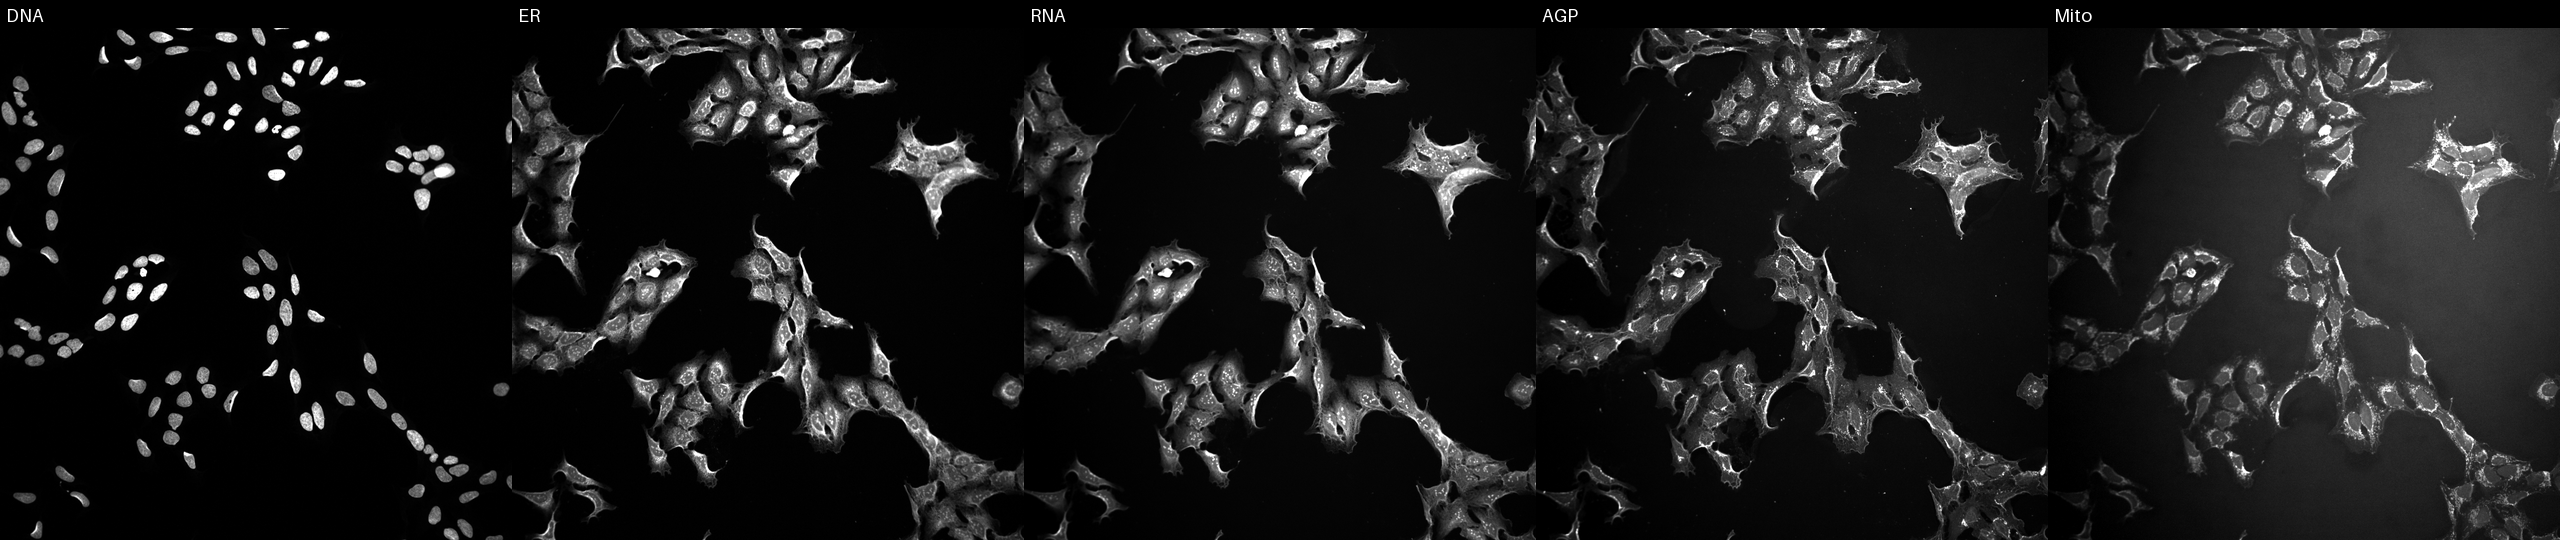
This image strip shows the five Cell Painting channels for a single field of U2OS cells treated with a small-molecule compound (JUMP id JCP2022_043287). The five panels, left to right, show DNA (nuclei); ER (endoplasmic reticulum); RNA (nucleoli and cytoplasmic RNA); AGP (actin cytoskeleton, Golgi, and plasma membrane); Mito (mitochondria).